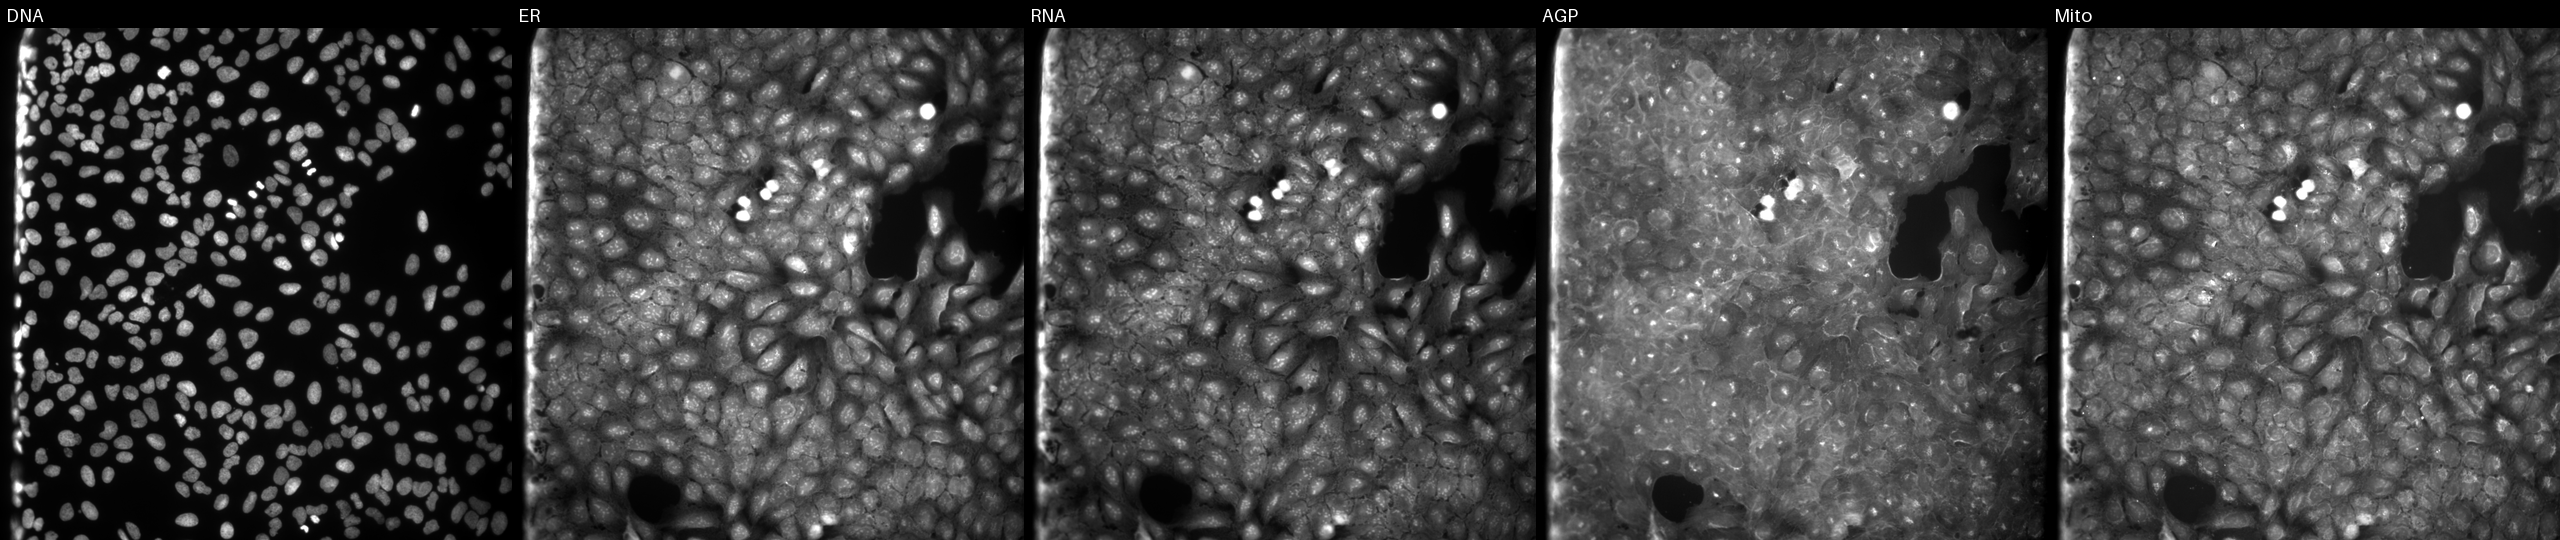
High-content fluorescence microscopy (Cell Painting). Cell line: U2OS. Perturbation: perturbed with a small-molecule compound (InChIKey FQLWPRIXQKTKDA-UHFFFAOYSA-N) (JUMP id JCP2022_022300). Channels (left→right): DNA, ER, RNA, AGP, and Mito.